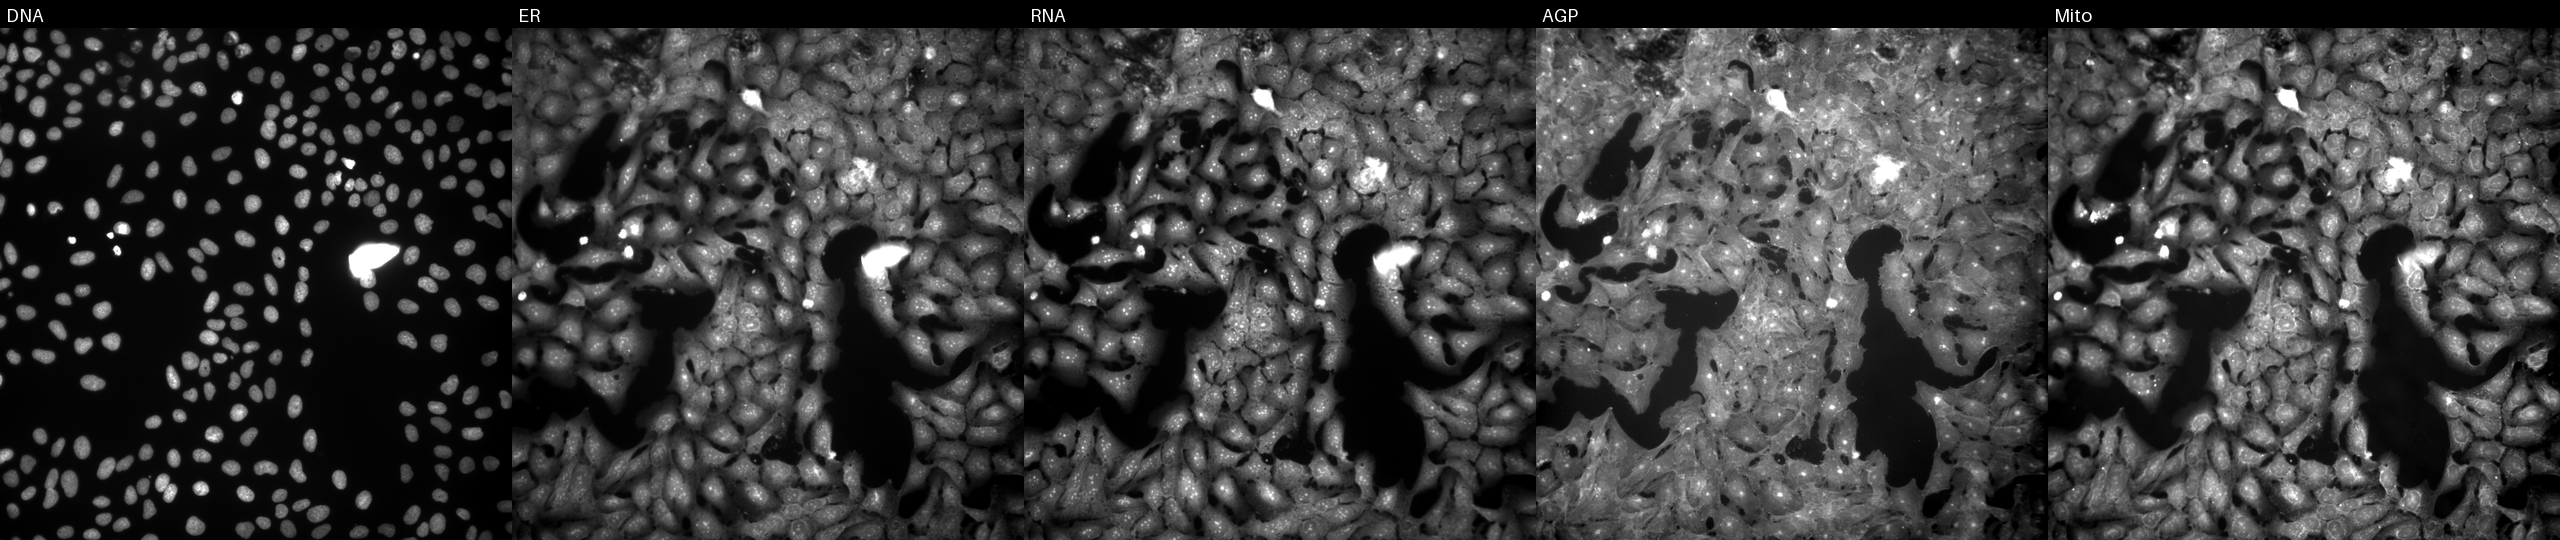
U2OS cells, Cell Painting assay, treated with FK-866 (positive-control compound) (JUMP id JCP2022_046054). Panels show, left to right, DNA (nuclei); ER (endoplasmic reticulum); RNA (nucleoli and cytoplasmic RNA); AGP (actin cytoskeleton, Golgi, and plasma membrane); Mito (mitochondria). Each panel is percentile-stretched 16-bit fluorescence. Source 9, plate GR00003381, well L48.